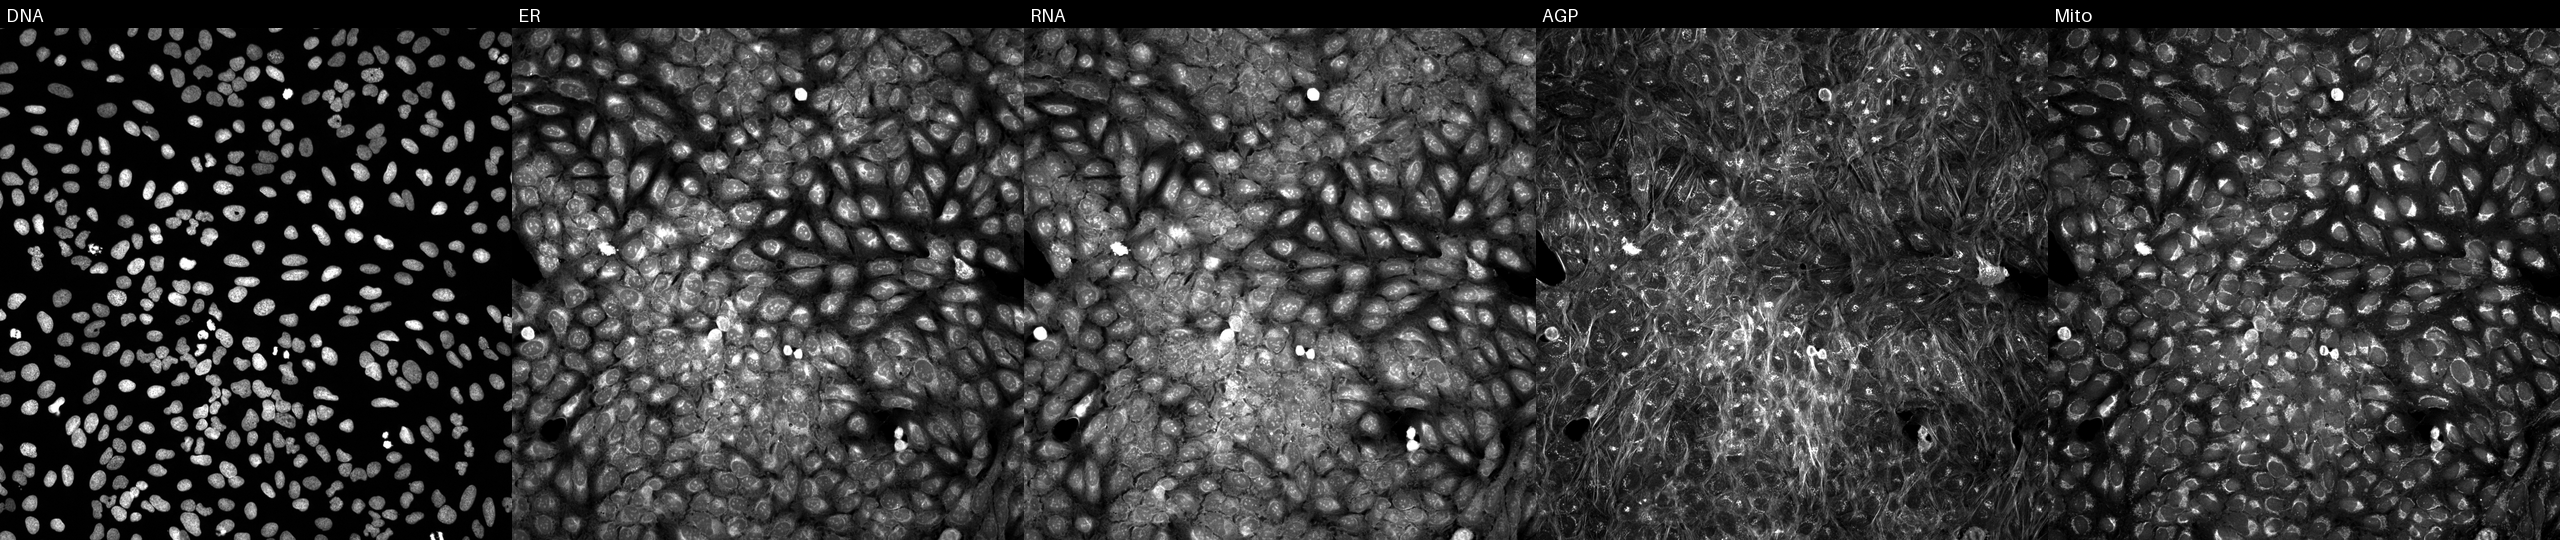
Five-channel Cell Painting image of U2OS cells exposed to a small-molecule compound (InChIKey RDOIQAHITMMDAJ-UHFFFAOYSA-N) [SMILES: CN(C)C(=O)C(CCN1CCC(O)(c2ccc(Cl)cc2)CC1)(c1ccccc1)c1ccccc1]. From left to right: Hoechst 33342, concanavalin A, SYTO 14, phalloidin and WGA, MitoTracker.